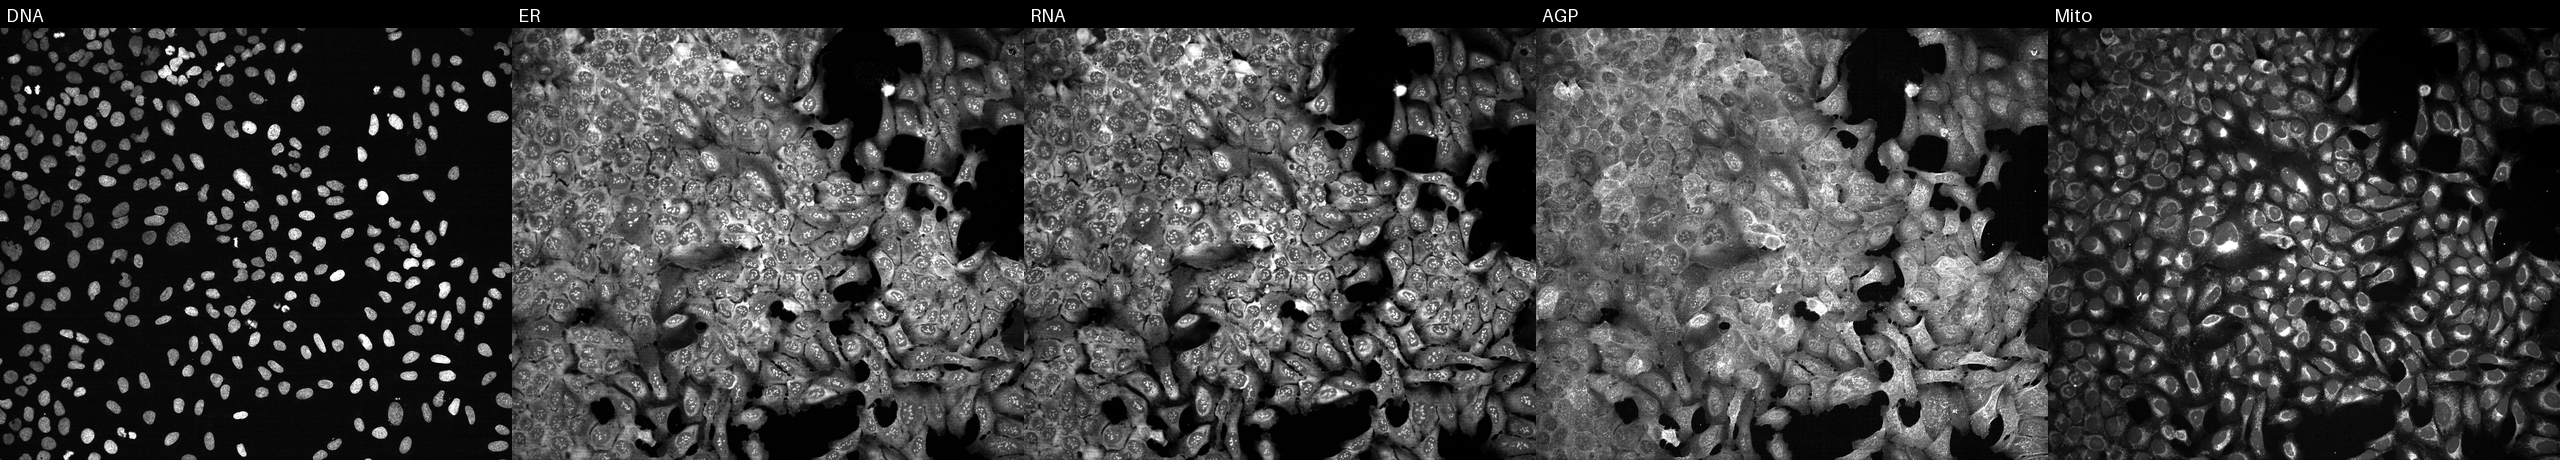
U2OS cells, Cell Painting assay, following CRISPR knockout of SDHD (JUMP id JCP2022_806237). Channels (left→right): DNA, ER, RNA, AGP, and Mito. Each panel is percentile-stretched 16-bit fluorescence.